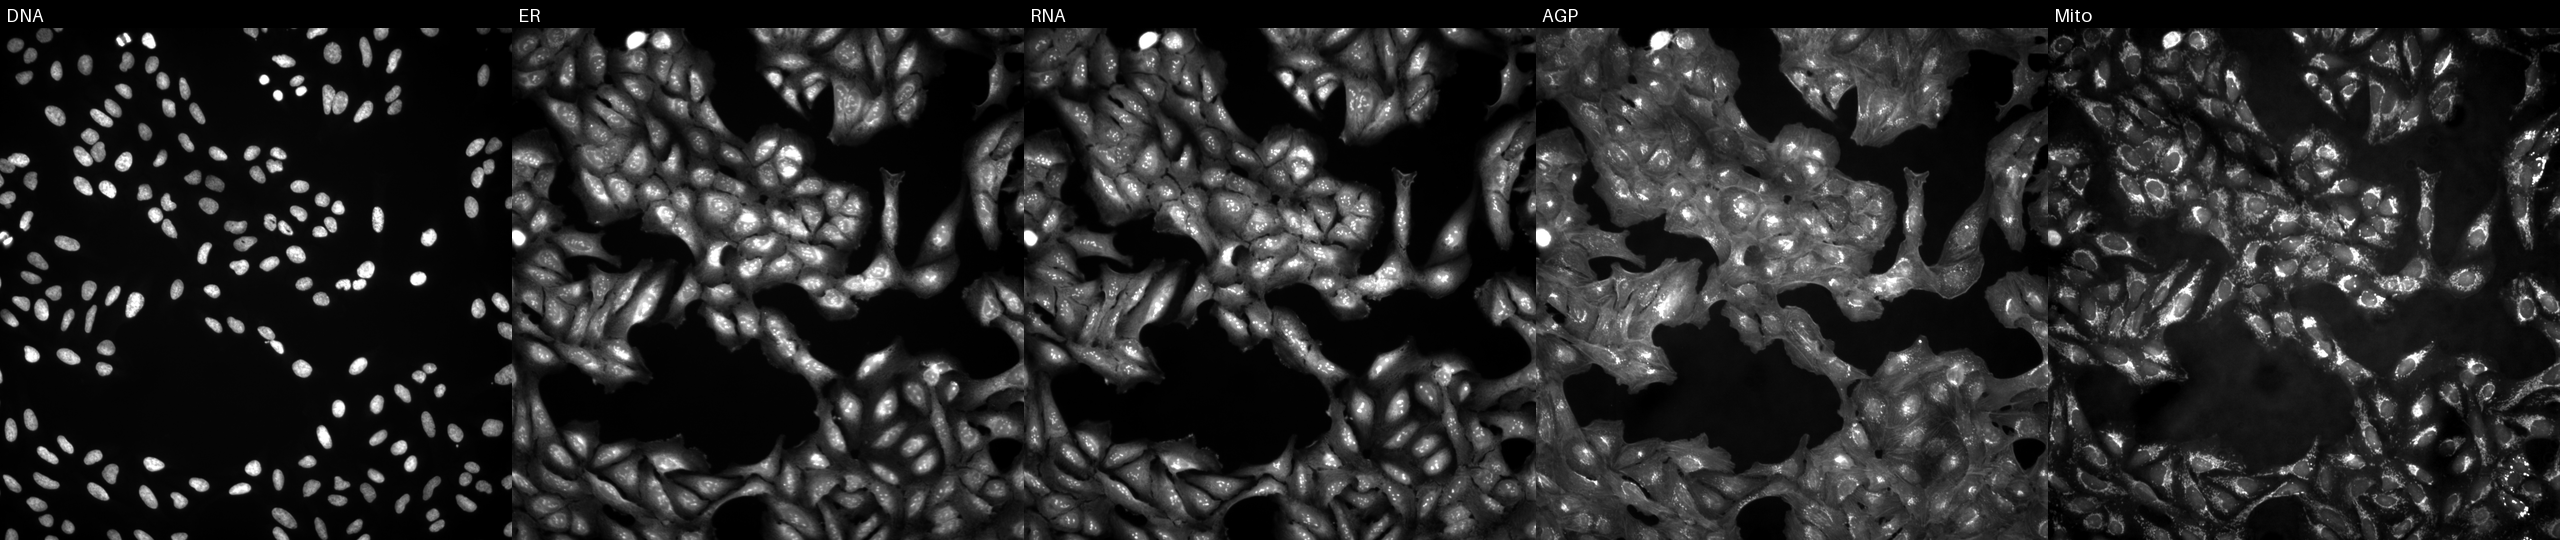
Panels show, left to right, DNA, ER, RNA, AGP, and Mito. U2OS osteosarcoma cells in an empty control well (no perturbation) (JUMP id JCP2022_999999). Cell Painting assay, JUMP-CP dataset. Source 4, plate BR00123946, well M08.